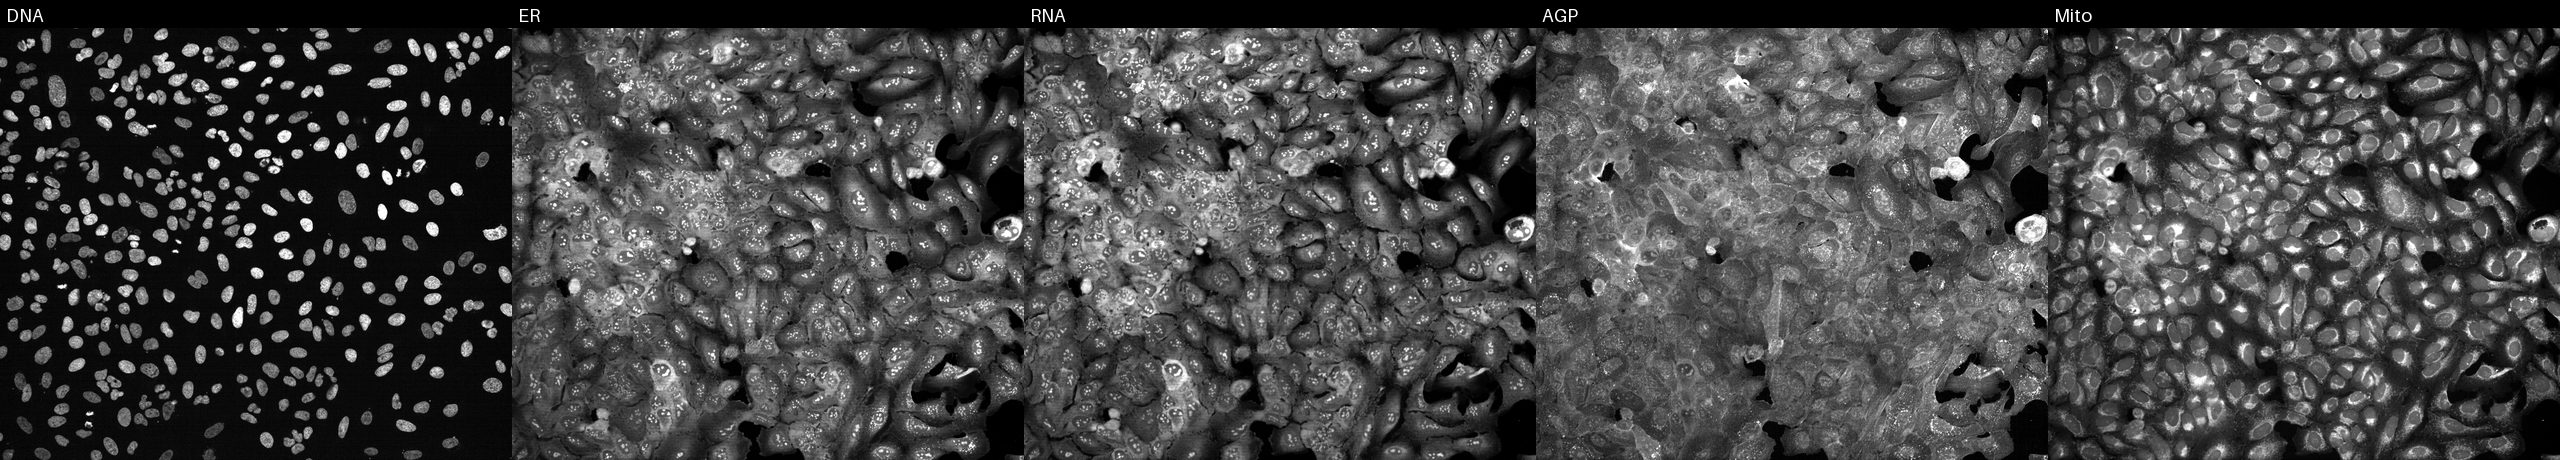
Five-channel Cell Painting image of U2OS cells CRISPR-edited to disrupt UGT1A3. From left to right: DNA, ER, RNA, AGP, and Mito. Source 13, plate CP-CC9-R5-01, well P08.